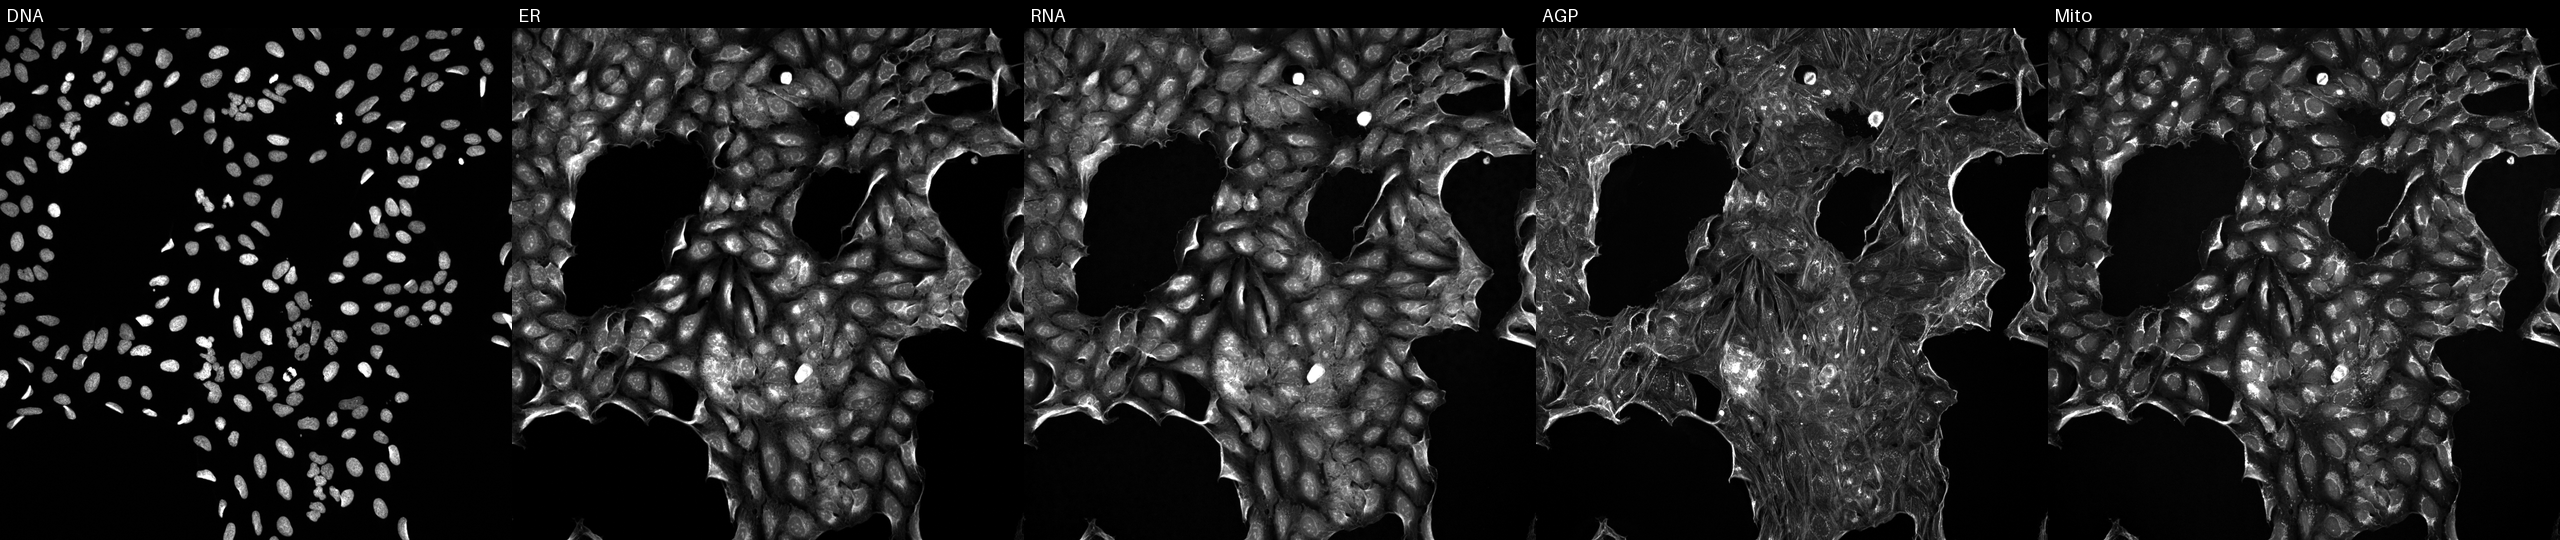
High-content fluorescence microscopy (Cell Painting). Cell line: U2OS. Perturbation: treated with DMSO vehicle only (negative control). From left to right: Hoechst 33342, concanavalin A, SYTO 14, phalloidin and WGA, MitoTracker.